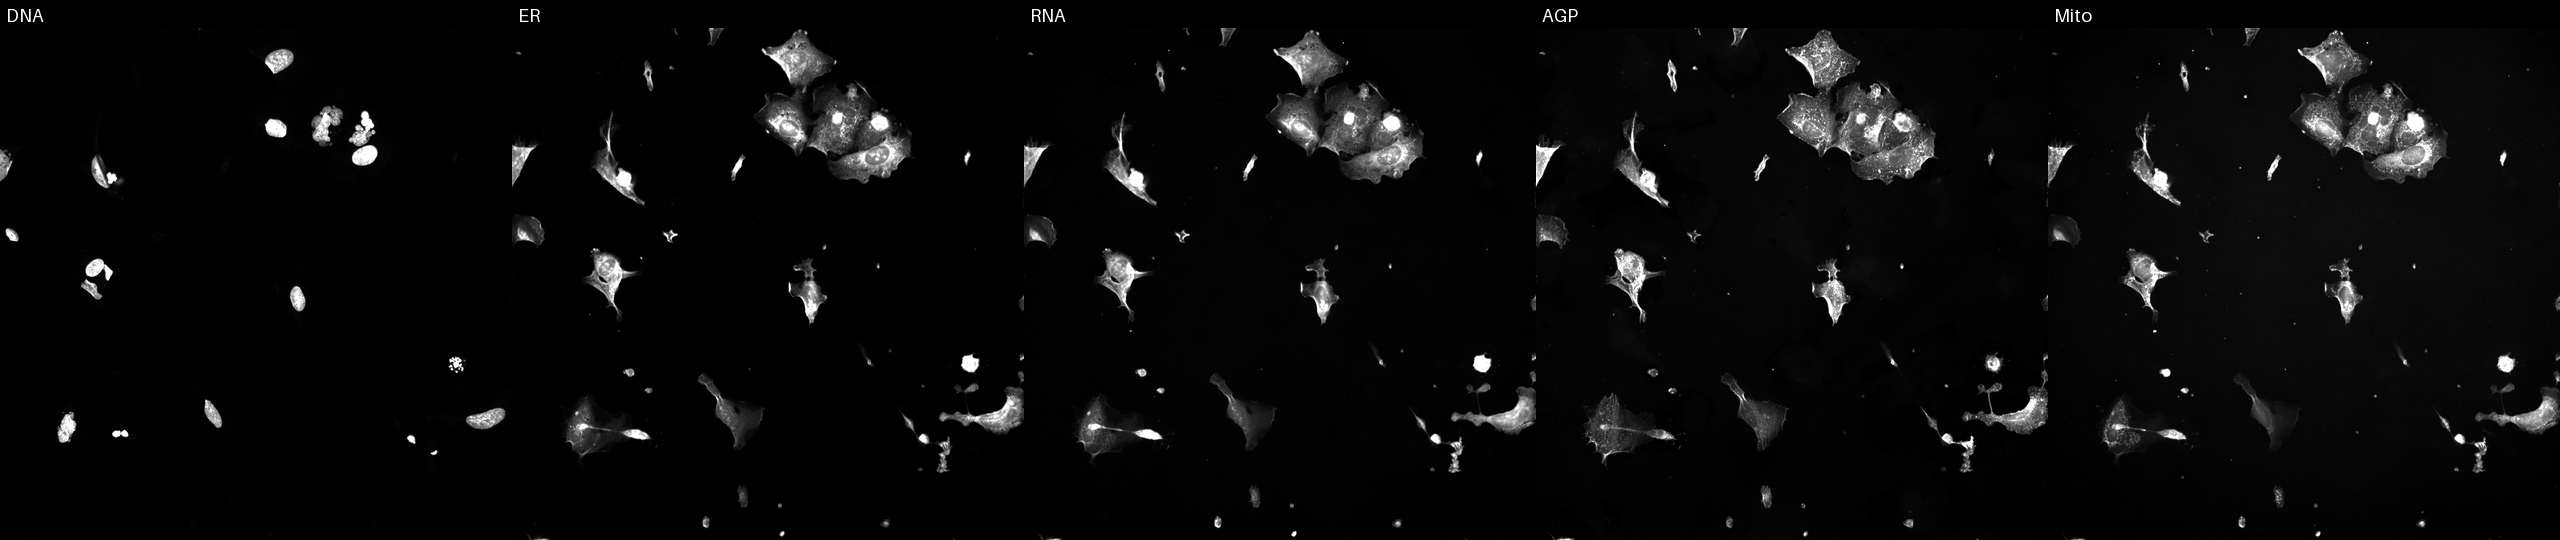
U2OS cells, Cell Painting assay, exposed to a small-molecule compound (InChIKey MTJHLONVHHPNSI-UHFFFAOYSA-N) (JUMP id JCP2022_056401). The five panels, left to right, show DNA (nuclei); ER (endoplasmic reticulum); RNA (nucleoli and cytoplasmic RNA); AGP (actin cytoskeleton, Golgi, and plasma membrane); Mito (mitochondria). Each panel is percentile-stretched 16-bit fluorescence.